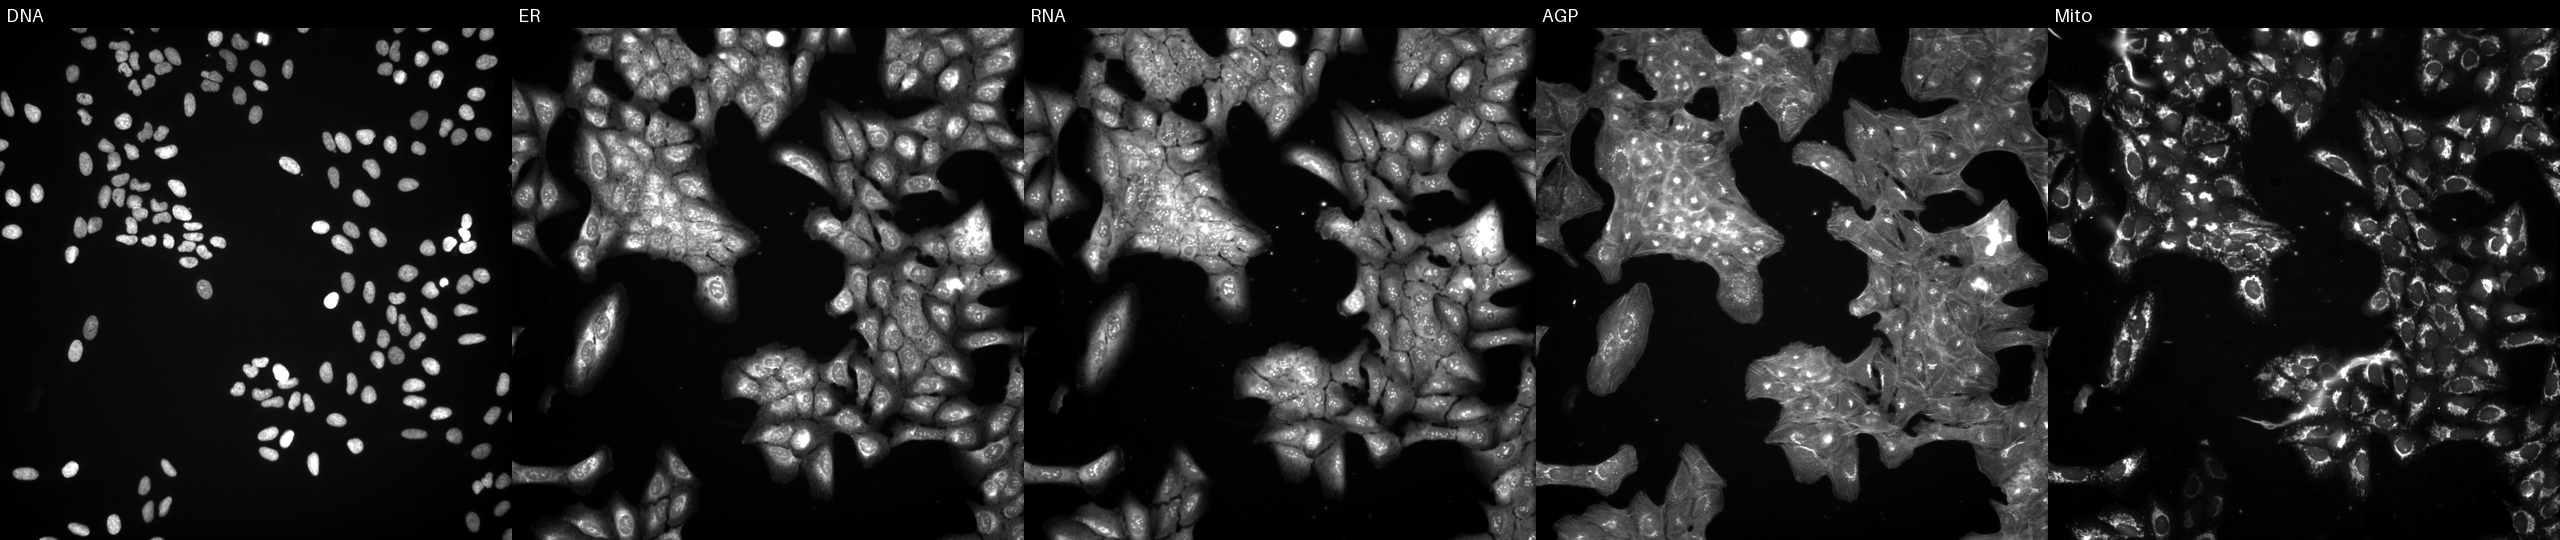
U2OS cells, Cell Painting assay, perturbed with a small-molecule compound (InChIKey OVWQROAKSMNUQN-UHFFFAOYSA-N) [SMILES: CC1ON(c2ccc(Br)cc2)C(=O)NC1=O]. From left to right: DNA (nuclei); ER (endoplasmic reticulum); RNA (nucleoli and cytoplasmic RNA); AGP (actin cytoskeleton, Golgi, and plasma membrane); Mito (mitochondria). Each panel is percentile-stretched 16-bit fluorescence.